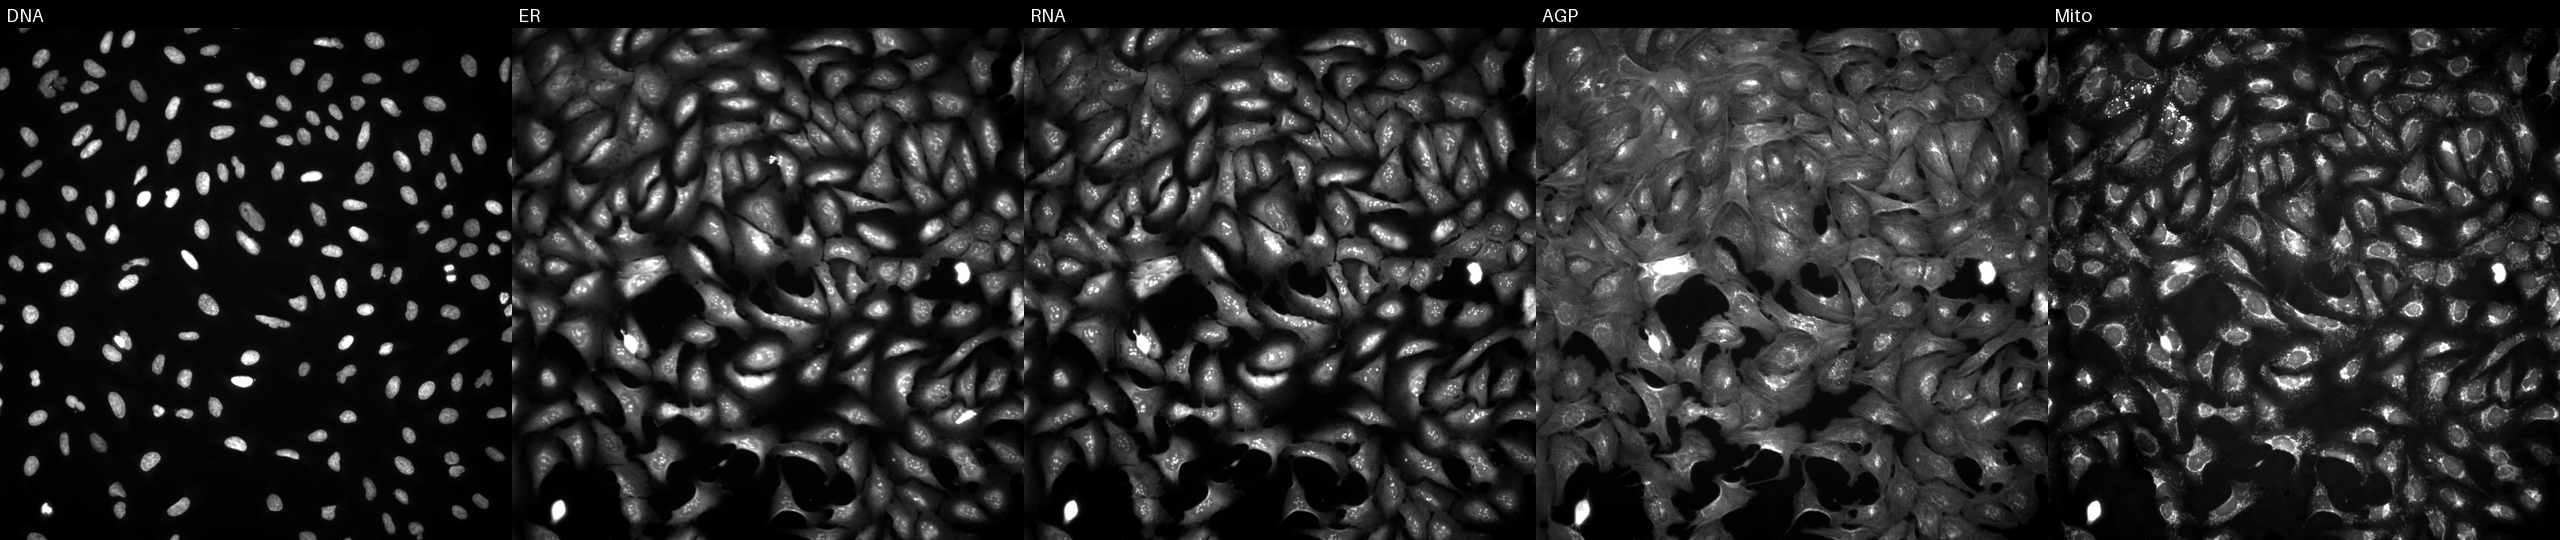
JUMP Cell Painting — ORF plate. U2OS cells transduced with an ORF construct for DDOST (JUMP id JCP2022_905698). Channels (left→right): DNA, ER, RNA, AGP, and Mito. Source 4, plate BR00124784, well E02.